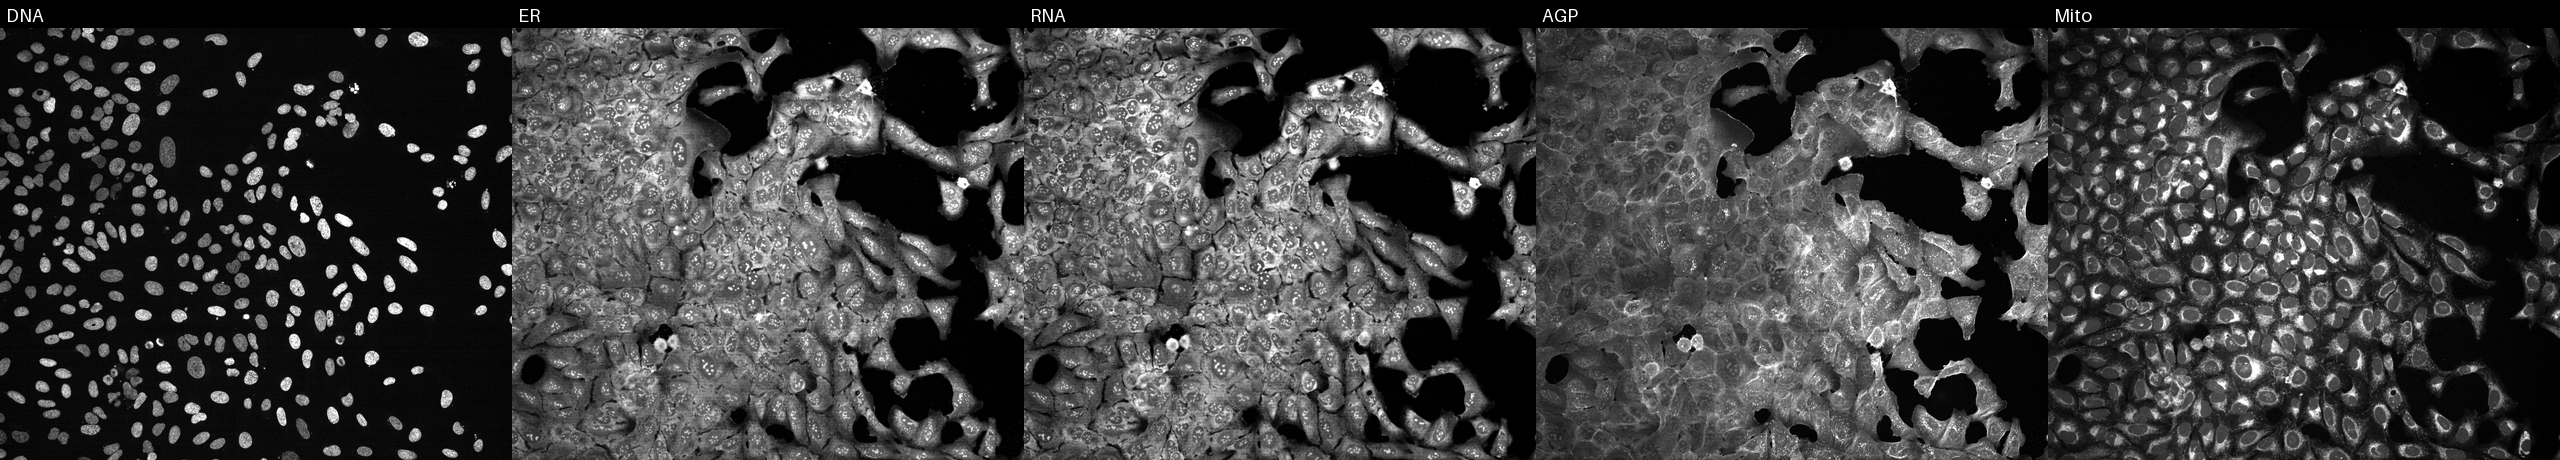
High-content fluorescence microscopy (Cell Painting). Cell line: U2OS. Perturbation: with CFB knocked out by CRISPR (JUMP id JCP2022_801270). From left to right: Hoechst 33342, concanavalin A, SYTO 14, phalloidin and WGA, MitoTracker.